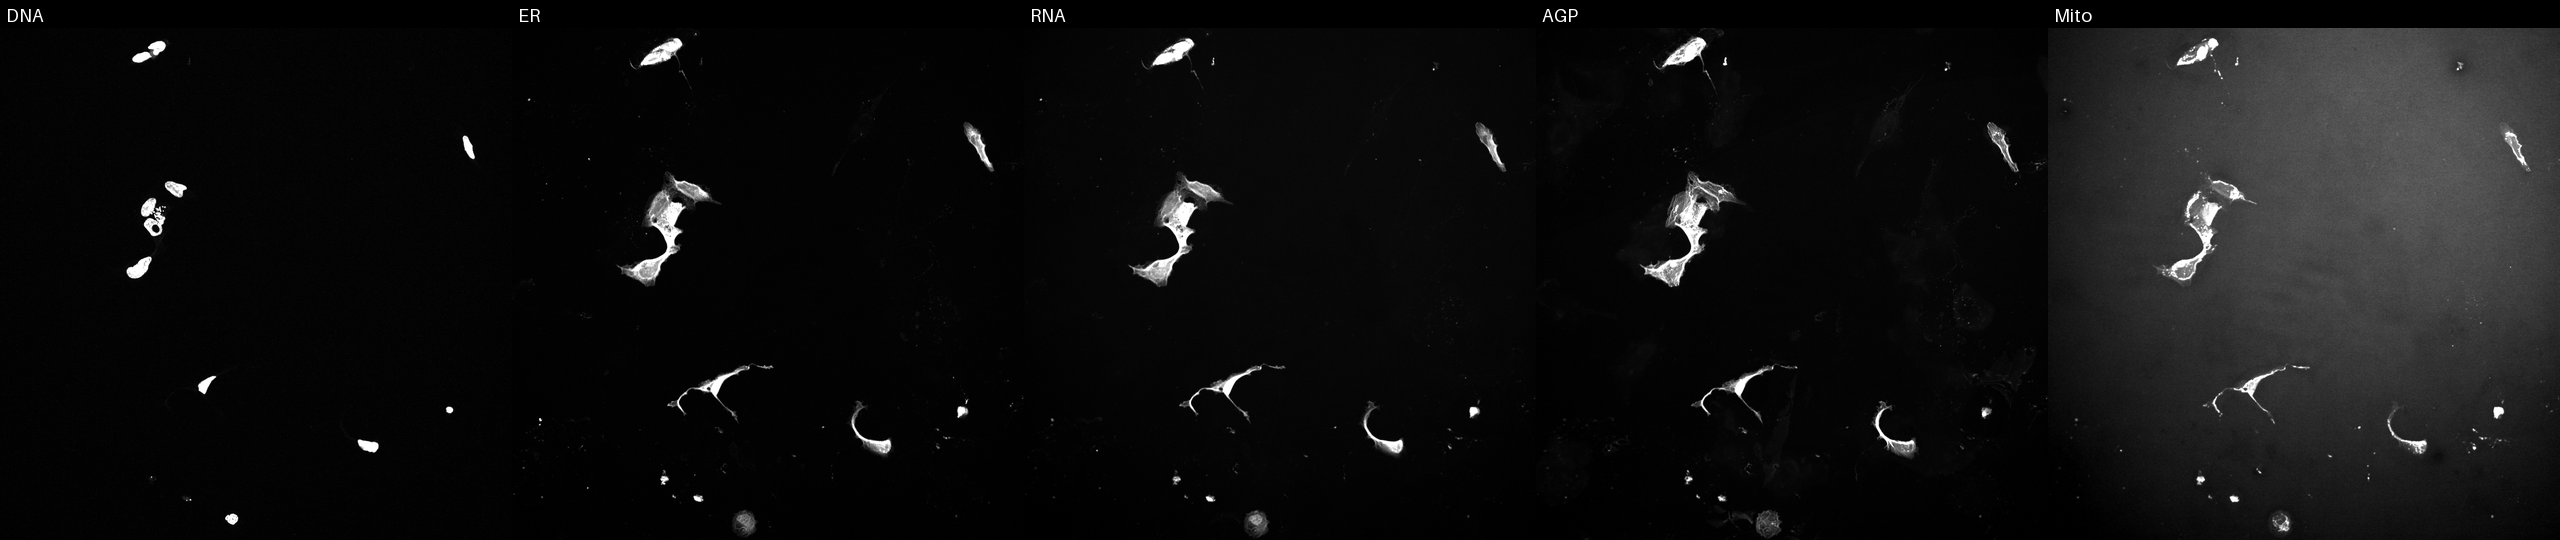
JUMP Cell Painting — TARGET2 plate. U2OS cells treated with a small-molecule compound (InChIKey VXBAJLGYBMTJCY-UHFFFAOYSA-N). Panels show, left to right, DNA, ER, RNA, AGP, and Mito.